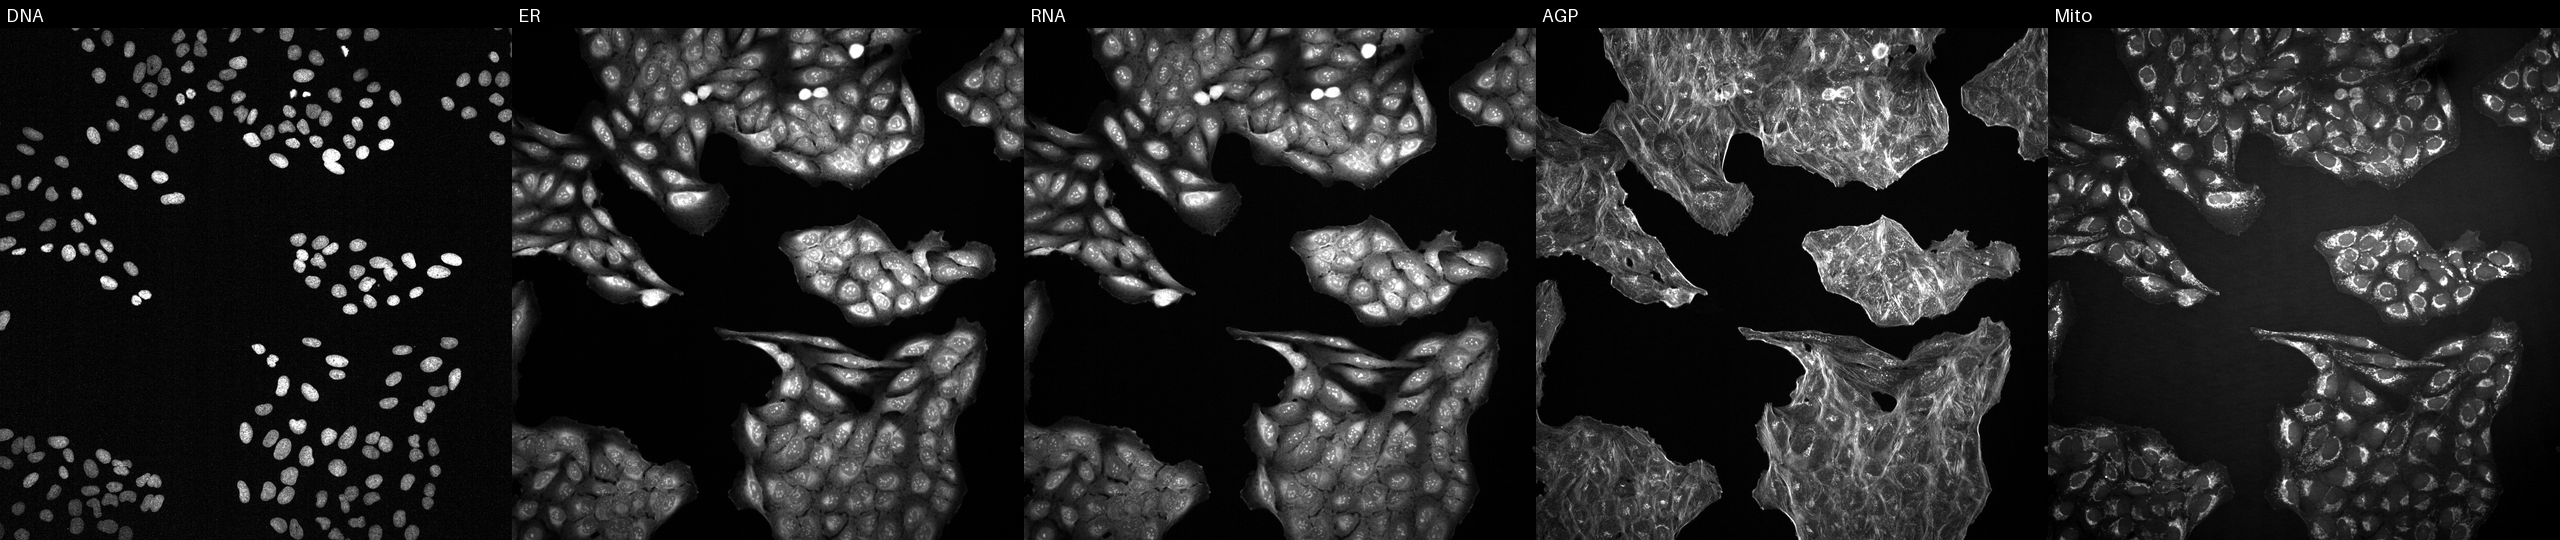
JUMP Cell Painting — TARGET2 plate. U2OS cells perturbed with a small-molecule compound (InChIKey UQNAFPHGVPVTAL-UHFFFAOYSA-N) [SMILES: NS(=O)(=O)c1cccc2c1c([N+](=O)[O-])cc1[nH]c(=O)c(=O)[nH]c12] (JUMP id JCP2022_090884). Panels show, left to right, Hoechst 33342, concanavalin A, SYTO 14, phalloidin and WGA, MitoTracker.